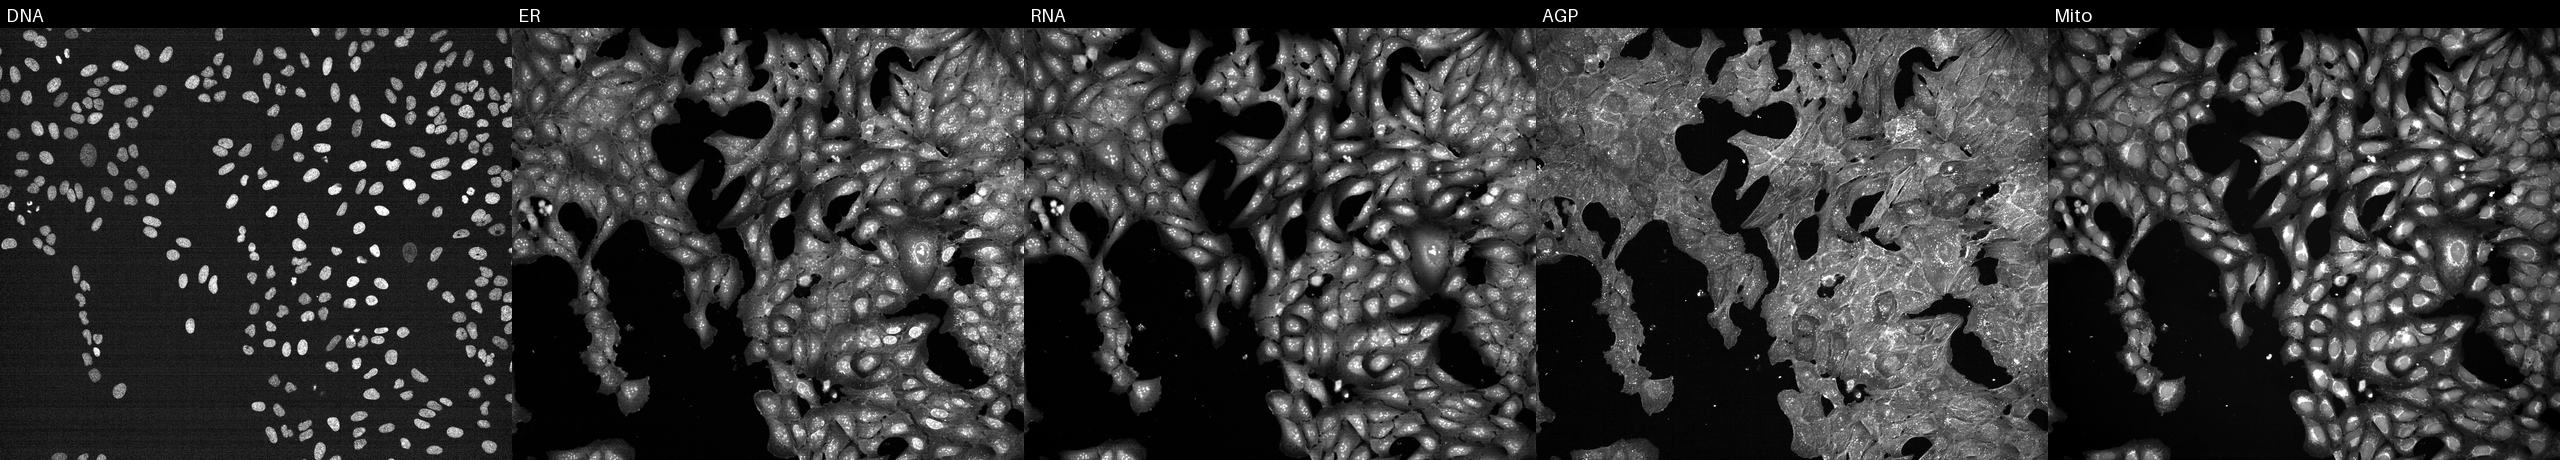
U2OS cells, Cell Painting assay, exposed to DMSO alone as a negative control (JUMP id JCP2022_033924). The five panels, left to right, show DNA (nuclei); ER (endoplasmic reticulum); RNA (nucleoli and cytoplasmic RNA); AGP (actin cytoskeleton, Golgi, and plasma membrane); Mito (mitochondria). Each panel is percentile-stretched 16-bit fluorescence. Source 7, plate CP1-SC1-25, well H09.